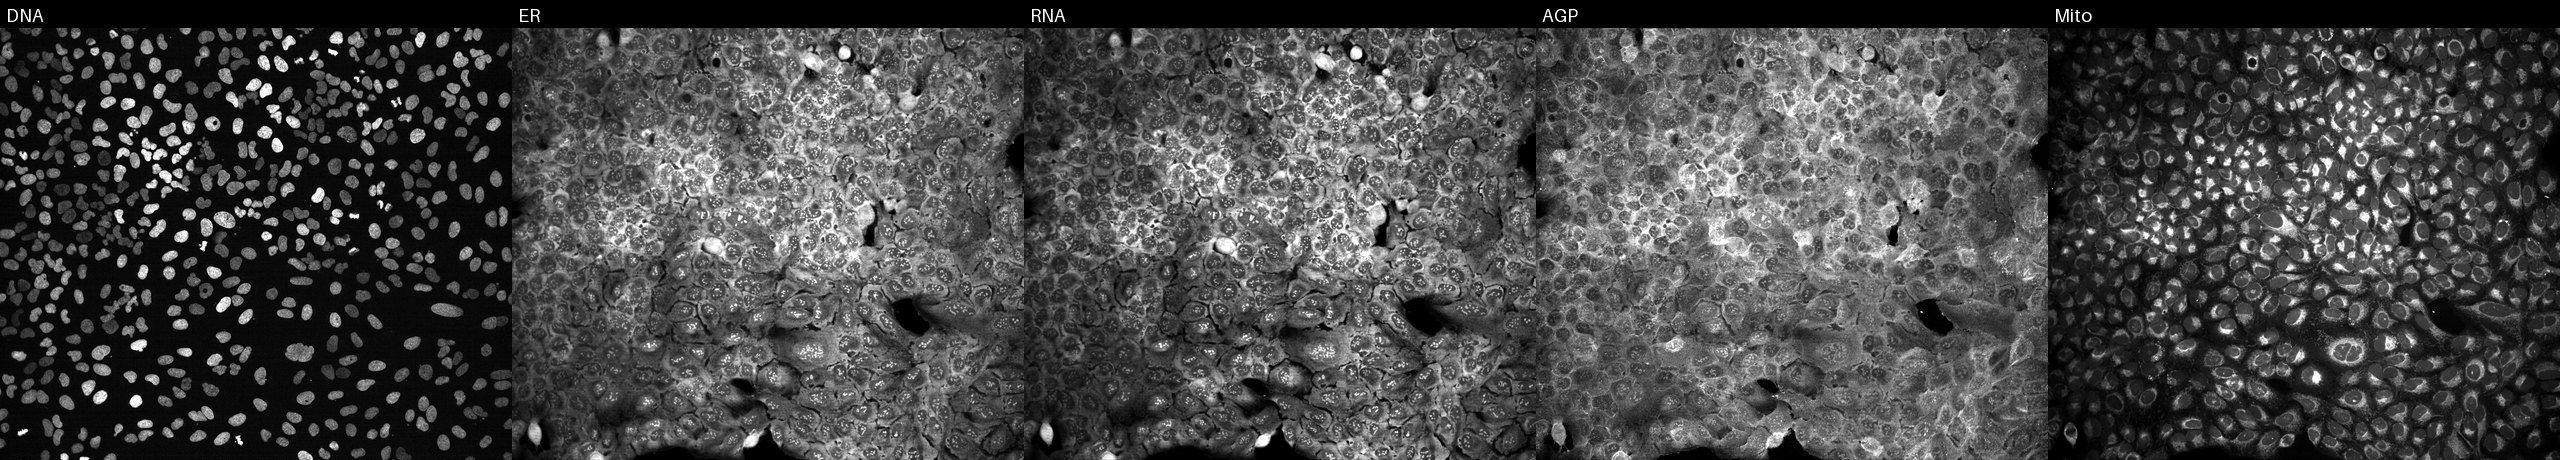
U2OS cells, Cell Painting assay, with HFE knocked out by CRISPR (JUMP id JCP2022_803094). The five panels, left to right, show Hoechst 33342, concanavalin A, SYTO 14, phalloidin and WGA, MitoTracker. Each panel is percentile-stretched 16-bit fluorescence.